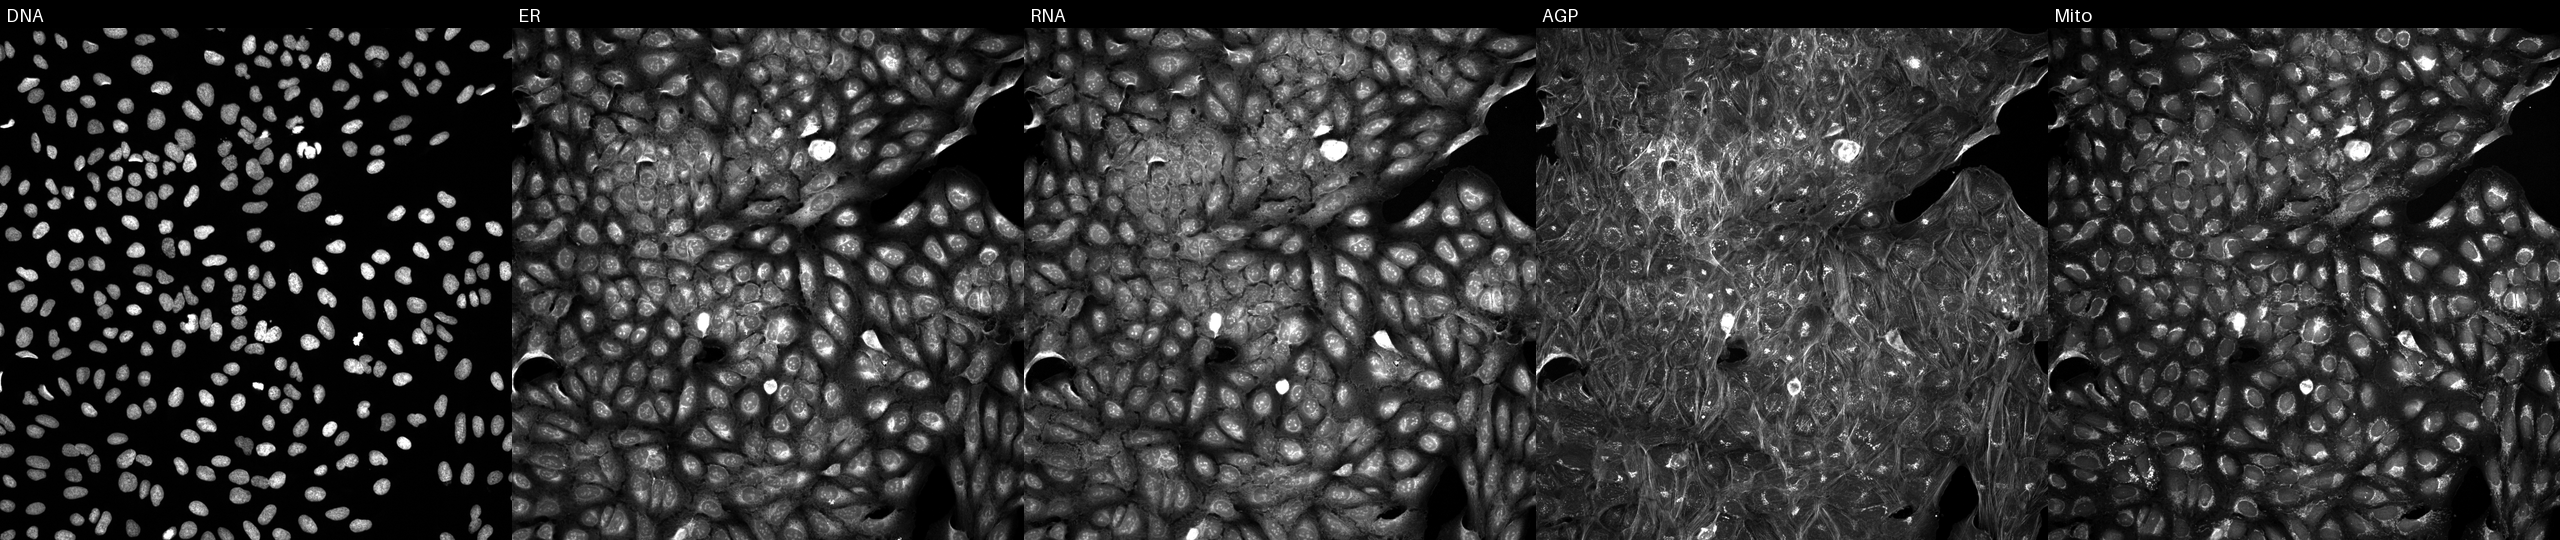
U2OS cells, Cell Painting assay, exposed to a small-molecule compound [SMILES: N=c1ncn(C2OC(CO)C(O)C2O)c(=O)[nH]1]. The five panels, left to right, show Hoechst 33342, concanavalin A, SYTO 14, phalloidin and WGA, MitoTracker. Each panel is percentile-stretched 16-bit fluorescence.